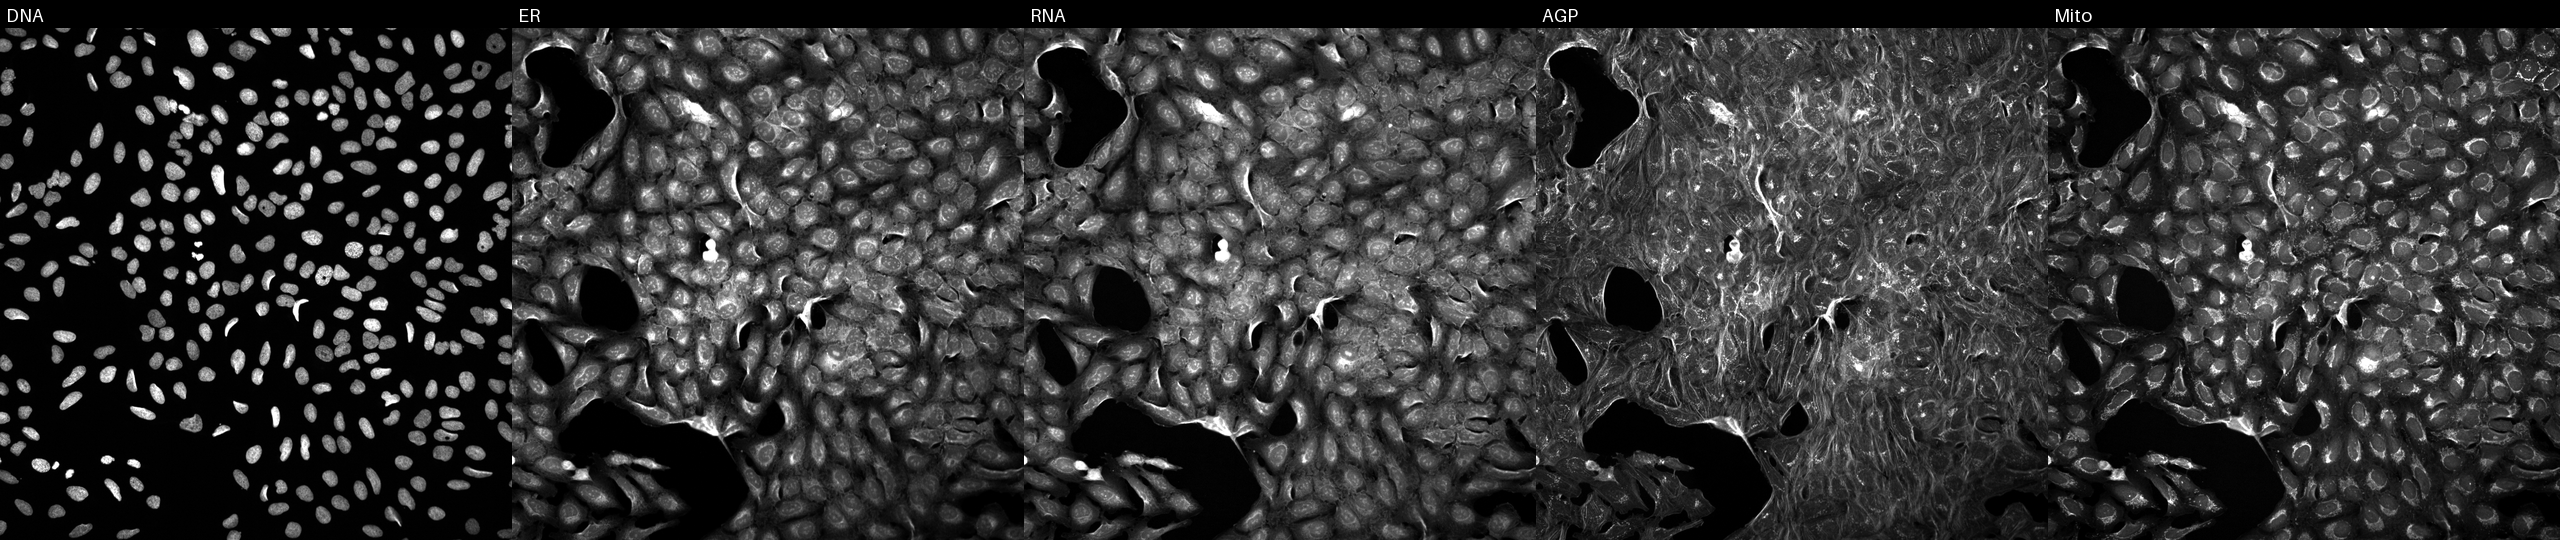
Five-channel Cell Painting image of U2OS cells exposed to a small-molecule compound. Channels (left→right): DNA (nuclei); ER (endoplasmic reticulum); RNA (nucleoli and cytoplasmic RNA); AGP (actin cytoskeleton, Golgi, and plasma membrane); Mito (mitochondria).